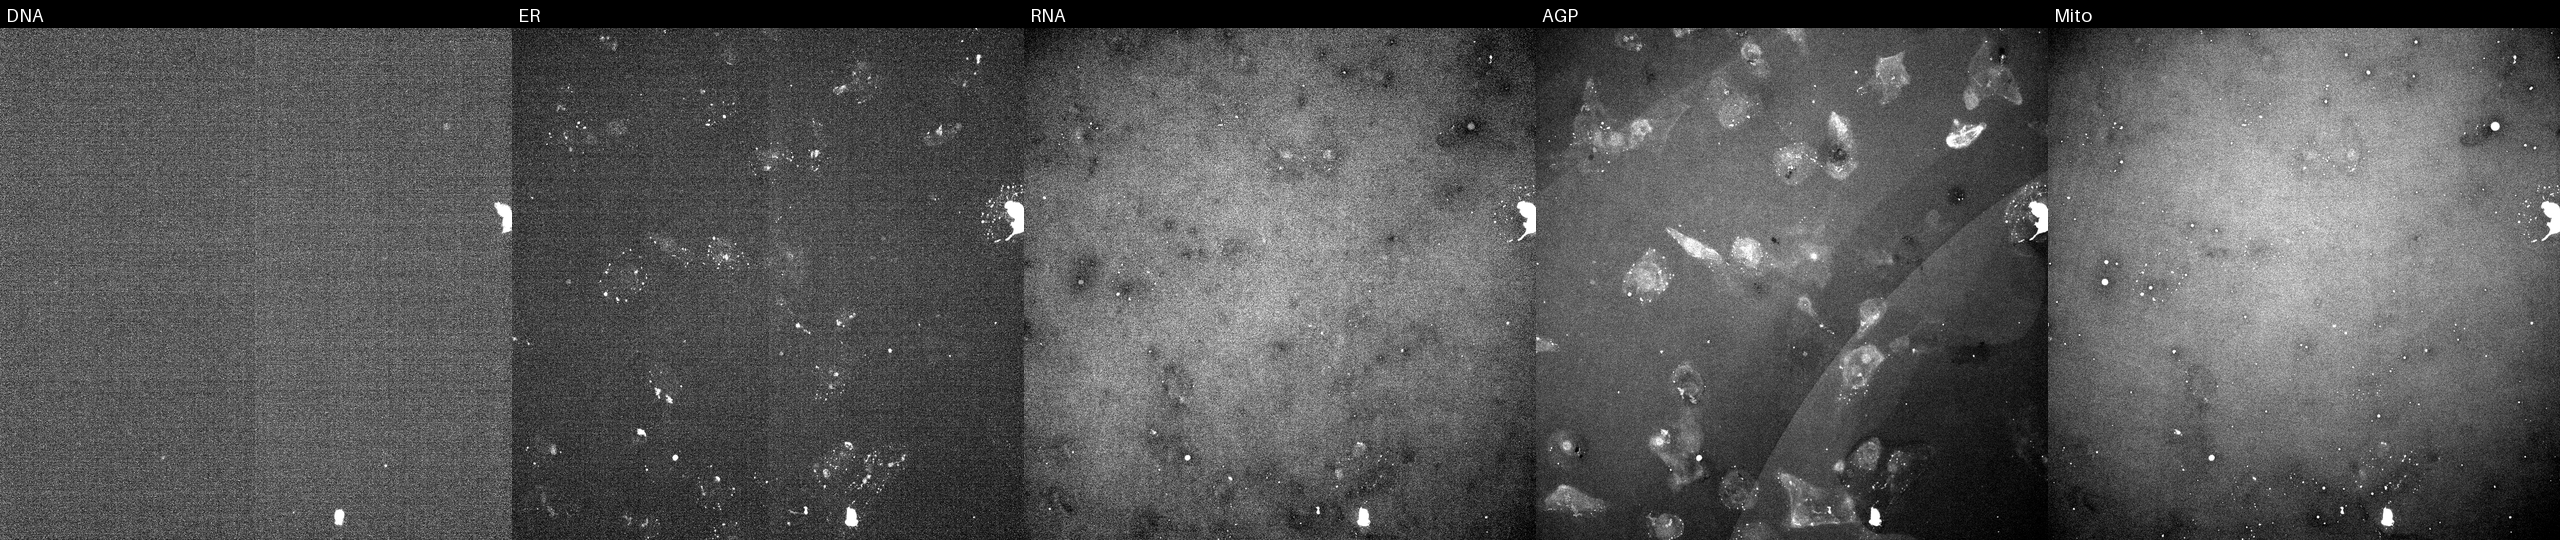
U2OS cells, Cell Painting assay, treated with a small-molecule compound (InChIKey NQQBNZBOOHHVQP-UHFFFAOYSA-N) (JUMP id JCP2022_060734). Panels show, left to right, DNA, ER, RNA, AGP, and Mito. Each panel is percentile-stretched 16-bit fluorescence.